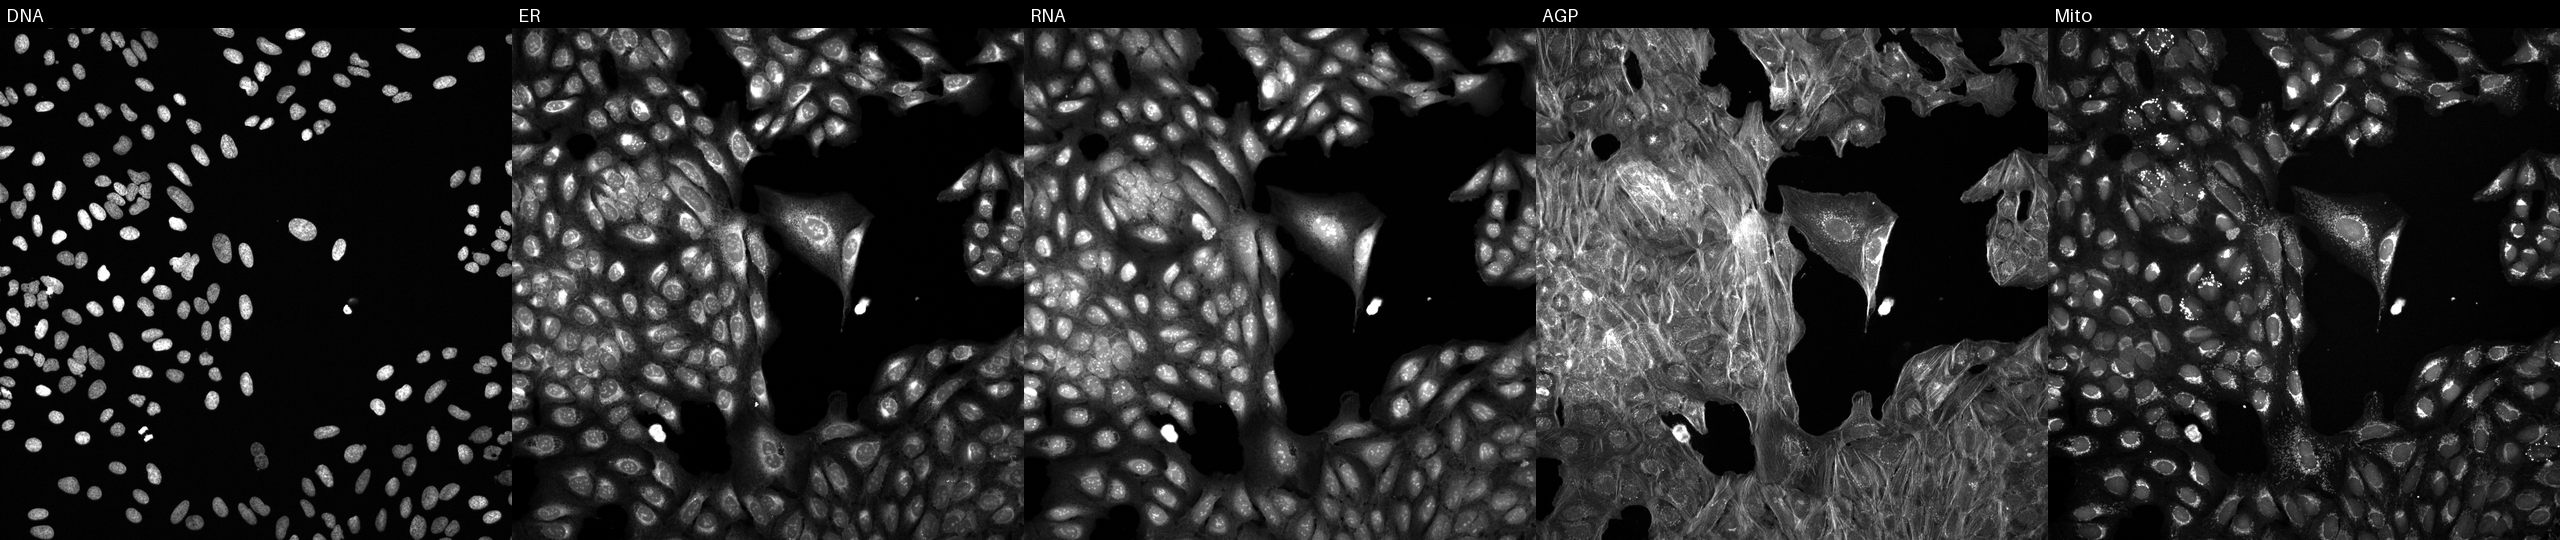
U2OS cells, Cell Painting assay, perturbed with a small-molecule compound (InChIKey GMROZDPZEUVIGD-UHFFFAOYSA-N). Channels (left→right): DNA, ER, RNA, AGP, and Mito. Each panel is percentile-stretched 16-bit fluorescence. Source 6, plate 110000294901, well L11.